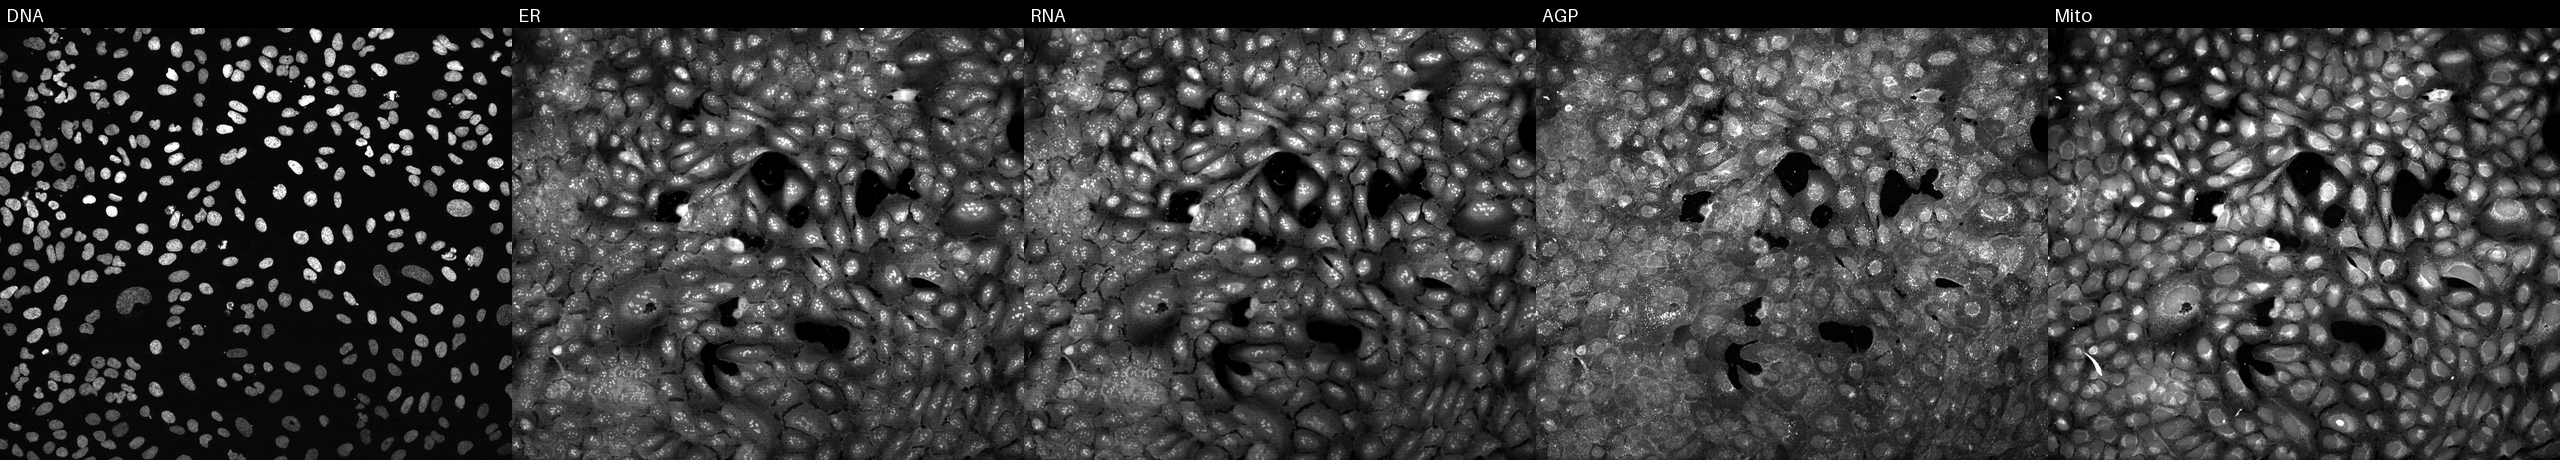
This image strip shows the five Cell Painting channels for a single field of U2OS cells CRISPR-edited to disrupt ADH1B. Channels (left→right): DNA (nuclei); ER (endoplasmic reticulum); RNA (nucleoli and cytoplasmic RNA); AGP (actin cytoskeleton, Golgi, and plasma membrane); Mito (mitochondria).